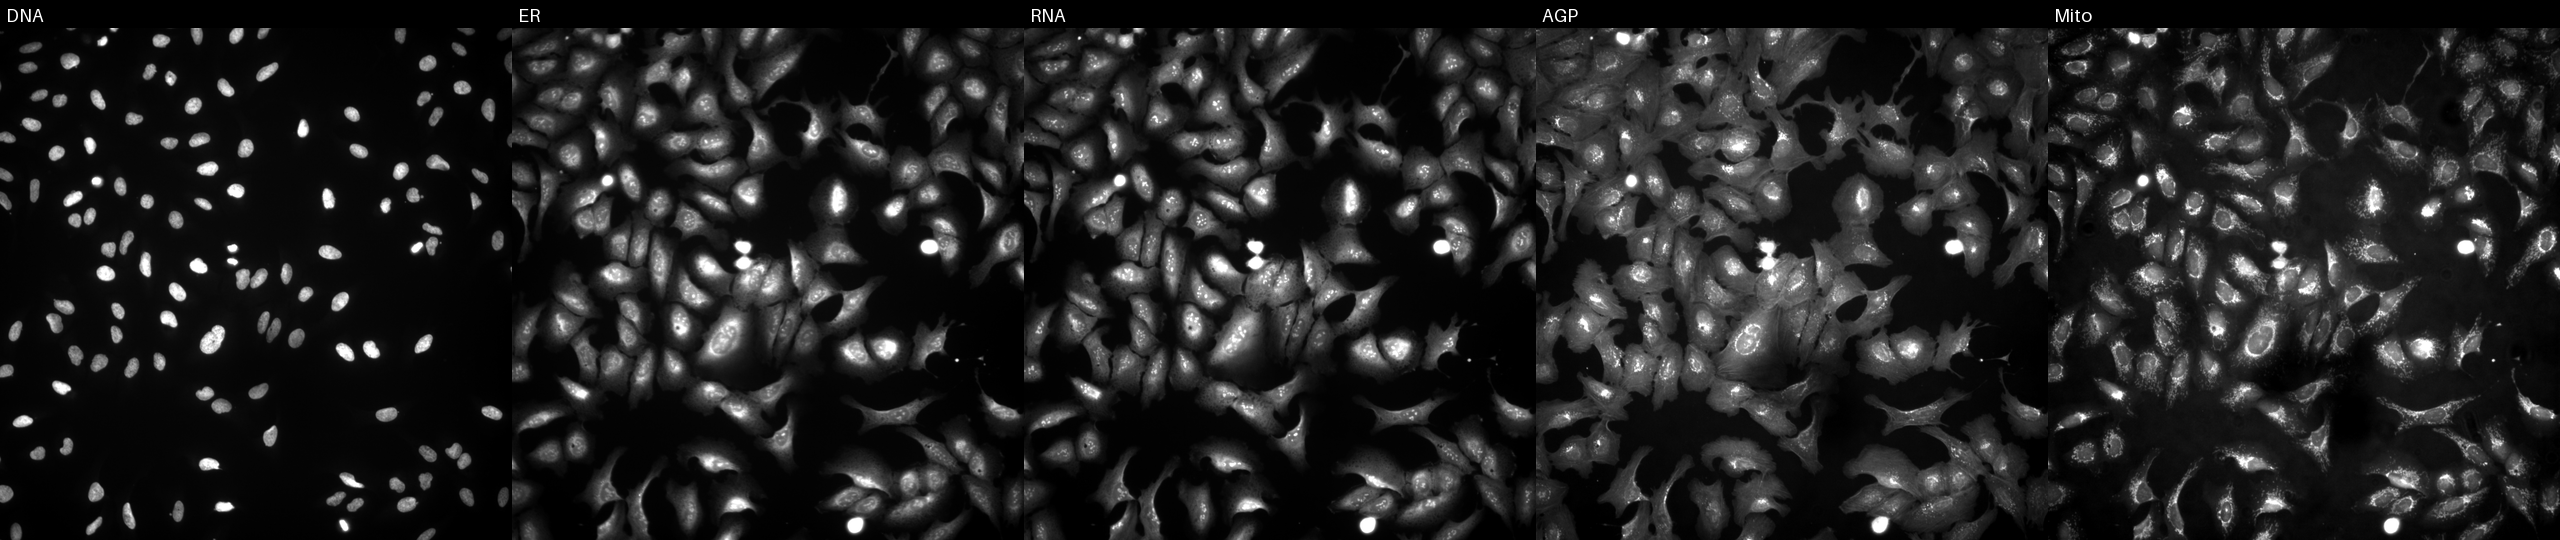
Five-channel Cell Painting image of U2OS cells overexpressing SLURP1 via ORF transduction (JUMP id JCP2022_903567). Panels show, left to right, DNA, ER, RNA, AGP, and Mito.